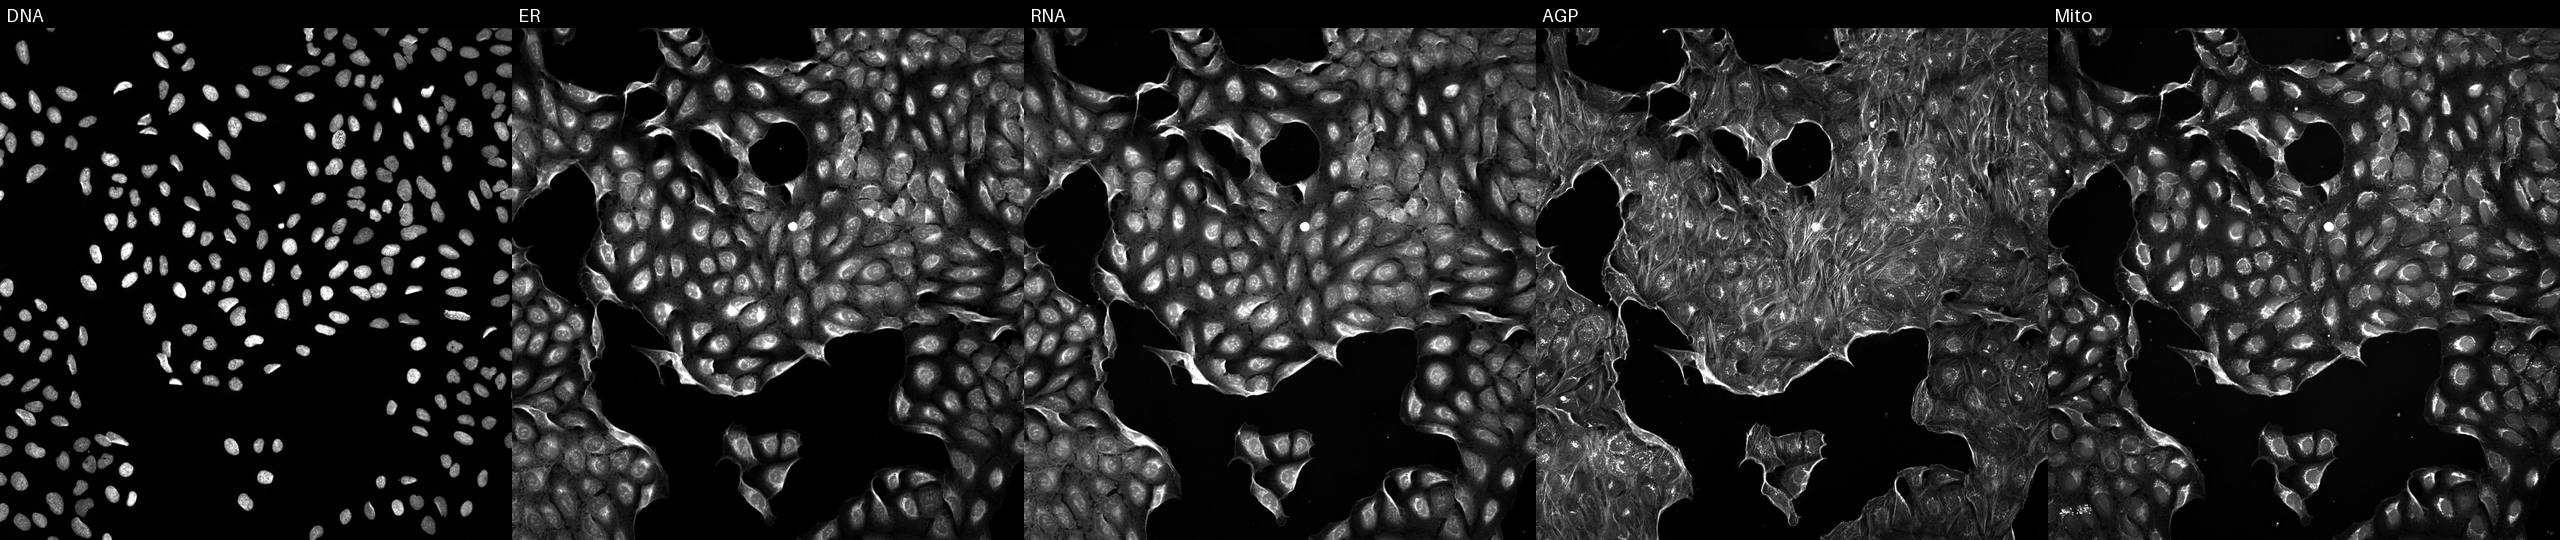
High-content fluorescence microscopy (Cell Painting). Cell line: U2OS. Perturbation: perturbed with a small-molecule compound (InChIKey ONIBWKKTOPOVIA-UHFFFAOYSA-N). Panels show, left to right, Hoechst 33342, concanavalin A, SYTO 14, phalloidin and WGA, MitoTracker. Source 5, plate ACPJUM051, well M02.